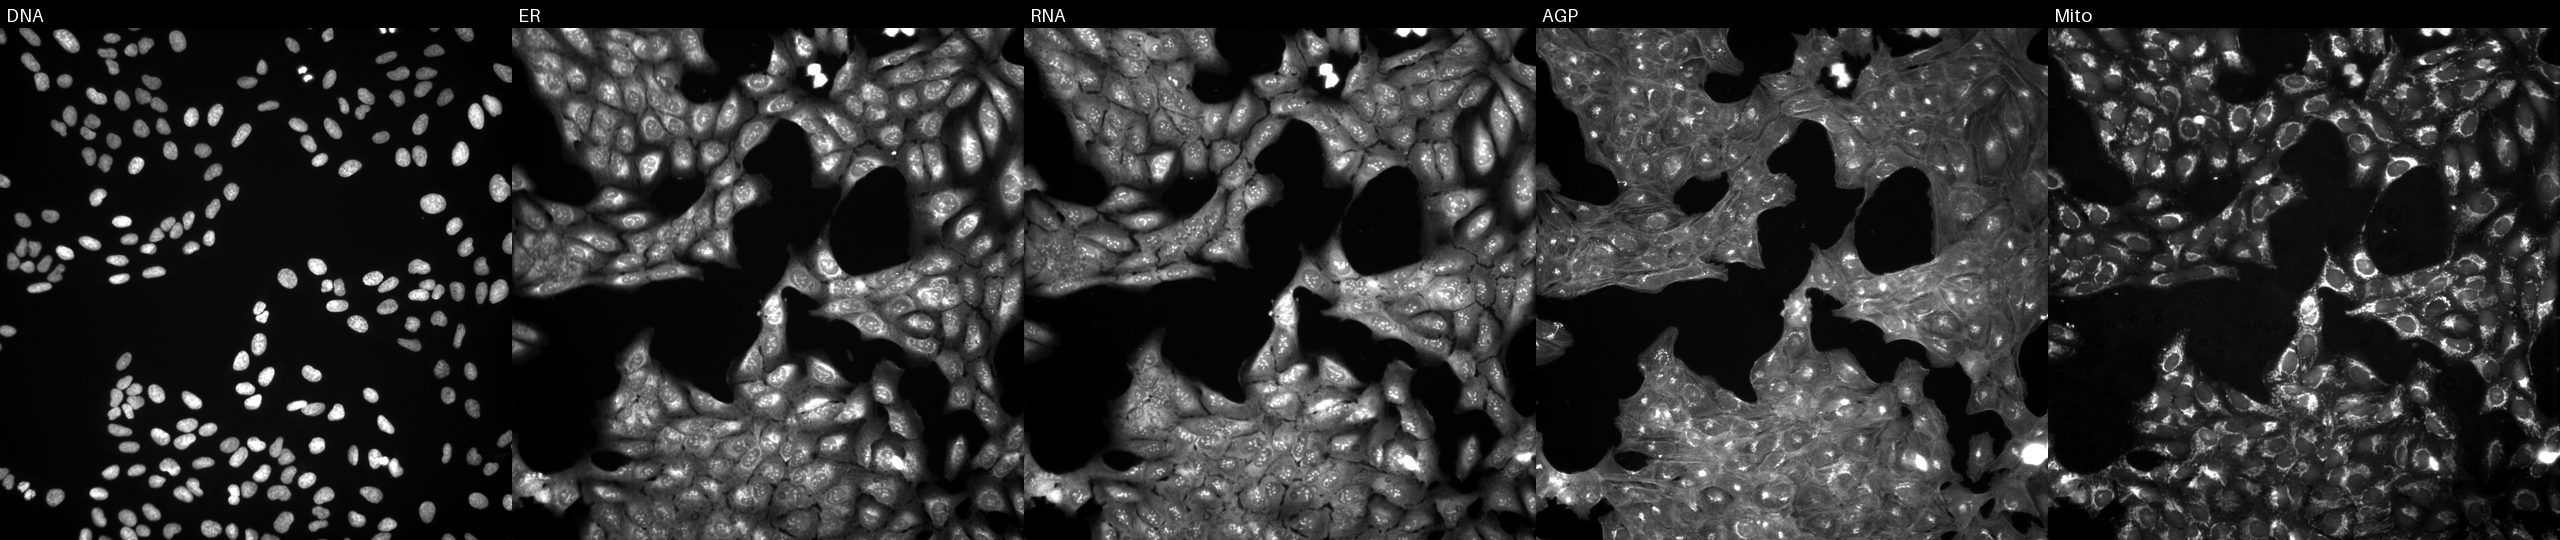
The five panels, left to right, show DNA, ER, RNA, AGP, and Mito. U2OS osteosarcoma cells treated with a small-molecule compound [SMILES: NS(=O)(=O)c1cccc2c1c([N+](=O)[O-])cc1[nH]c(=O)c(=O)[nH]c12] (JUMP id JCP2022_090884). Cell Painting assay, JUMP-CP dataset.